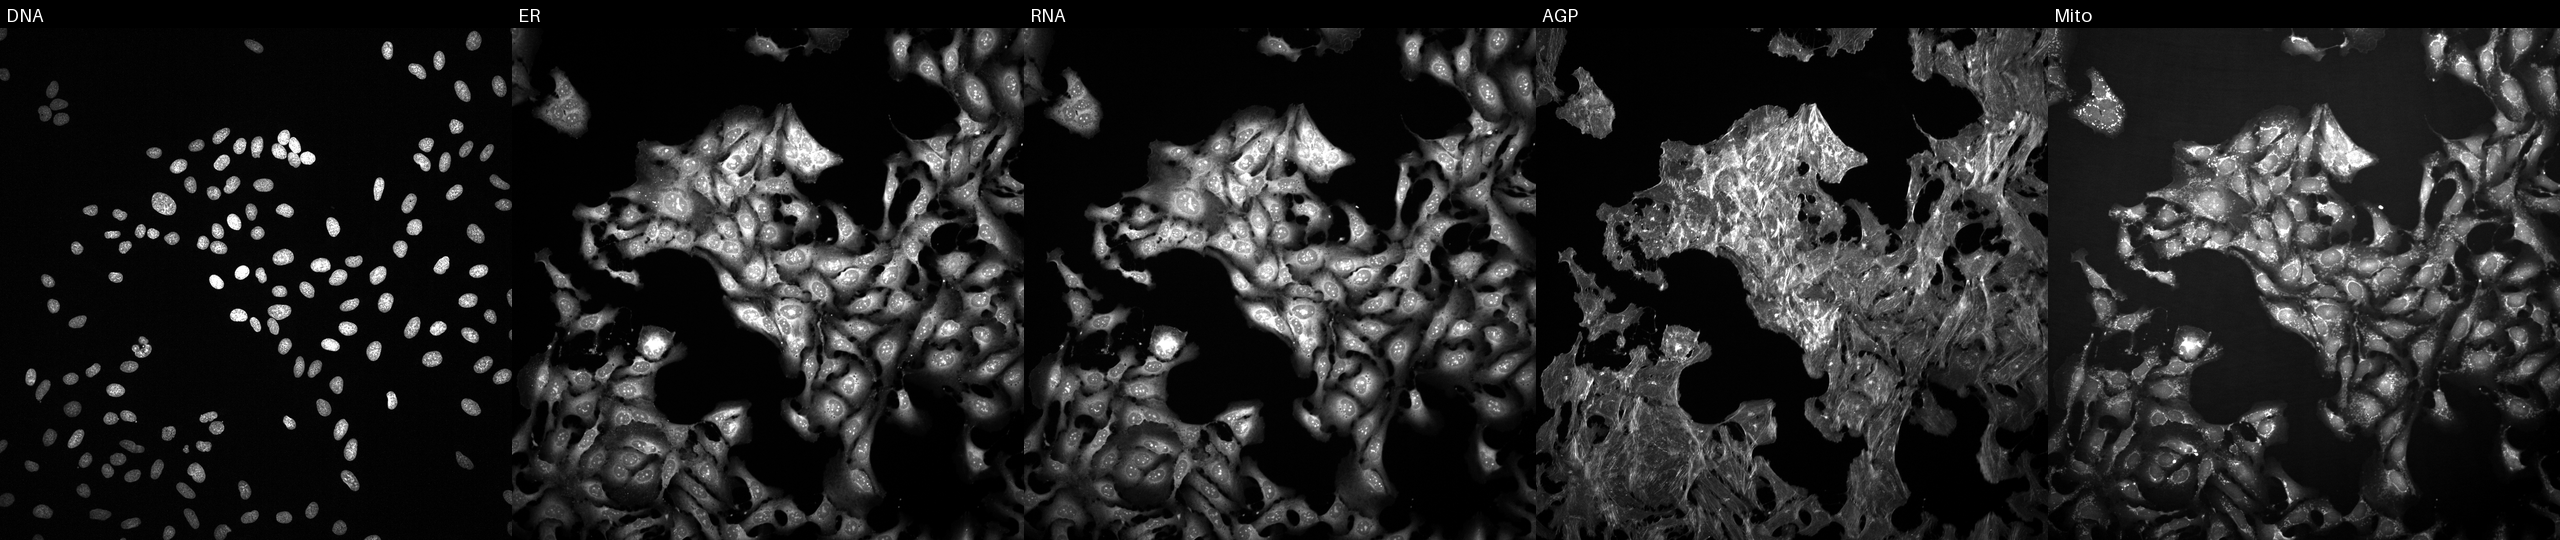
The five panels, left to right, show Hoechst 33342, concanavalin A, SYTO 14, phalloidin and WGA, MitoTracker. U2OS osteosarcoma cells treated with FK-866 (positive-control compound). Cell Painting assay, JUMP-CP dataset. Source 2, plate 1053597936, well H04.